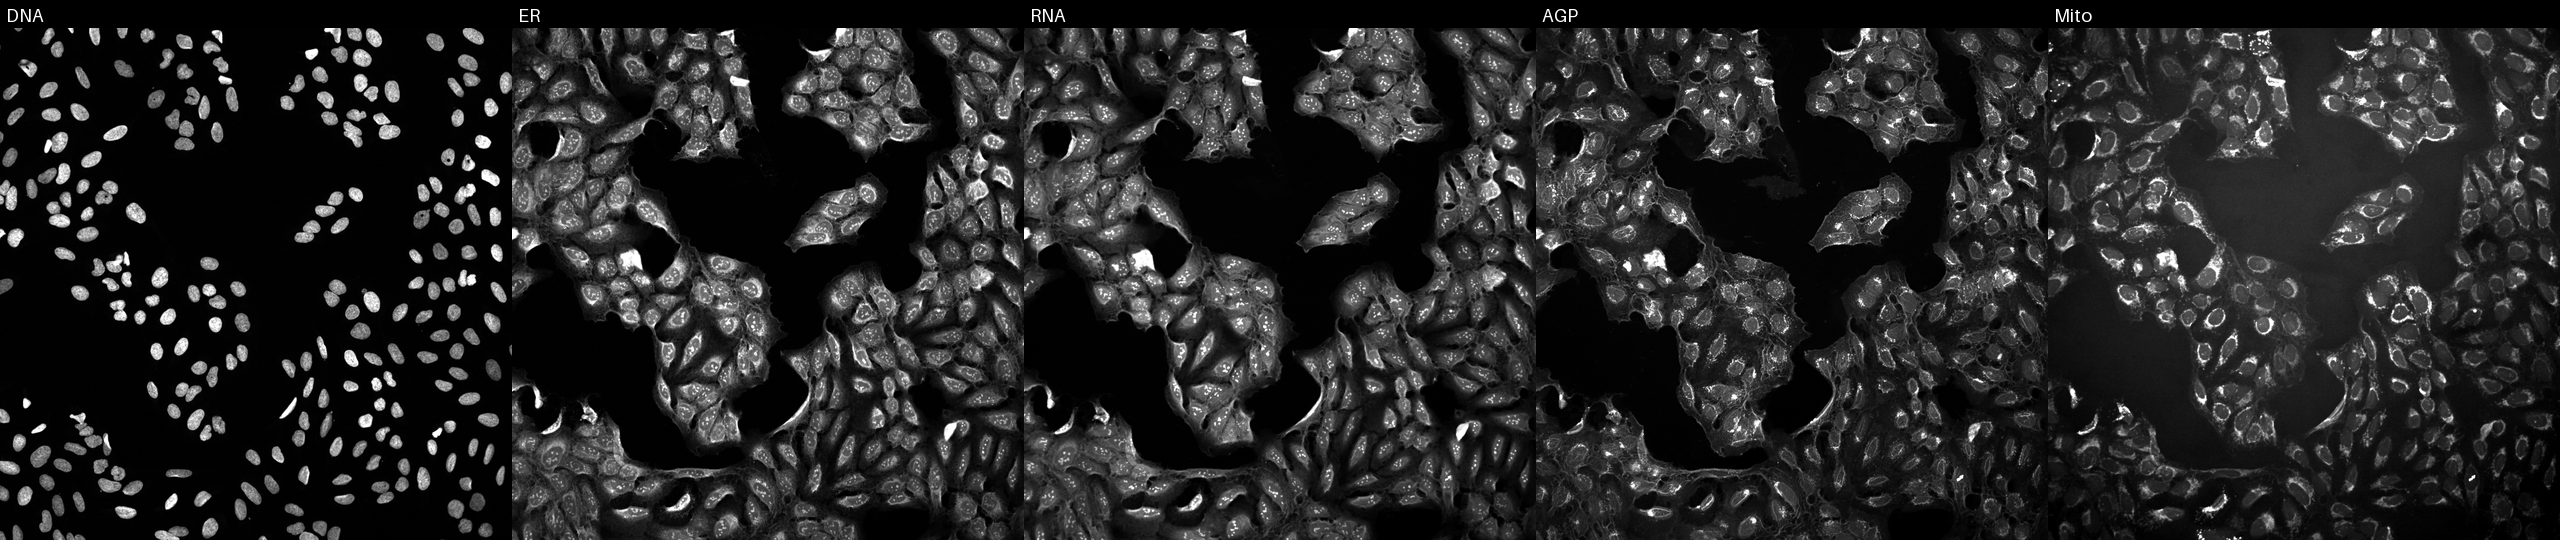
U2OS cells, Cell Painting assay, exposed to a small-molecule compound (InChIKey SHZKQBHERIJWAO-UHFFFAOYSA-N). Panels show, left to right, DNA, ER, RNA, AGP, and Mito. Each panel is percentile-stretched 16-bit fluorescence. Source 10, plate Dest210803-153958, well P05.